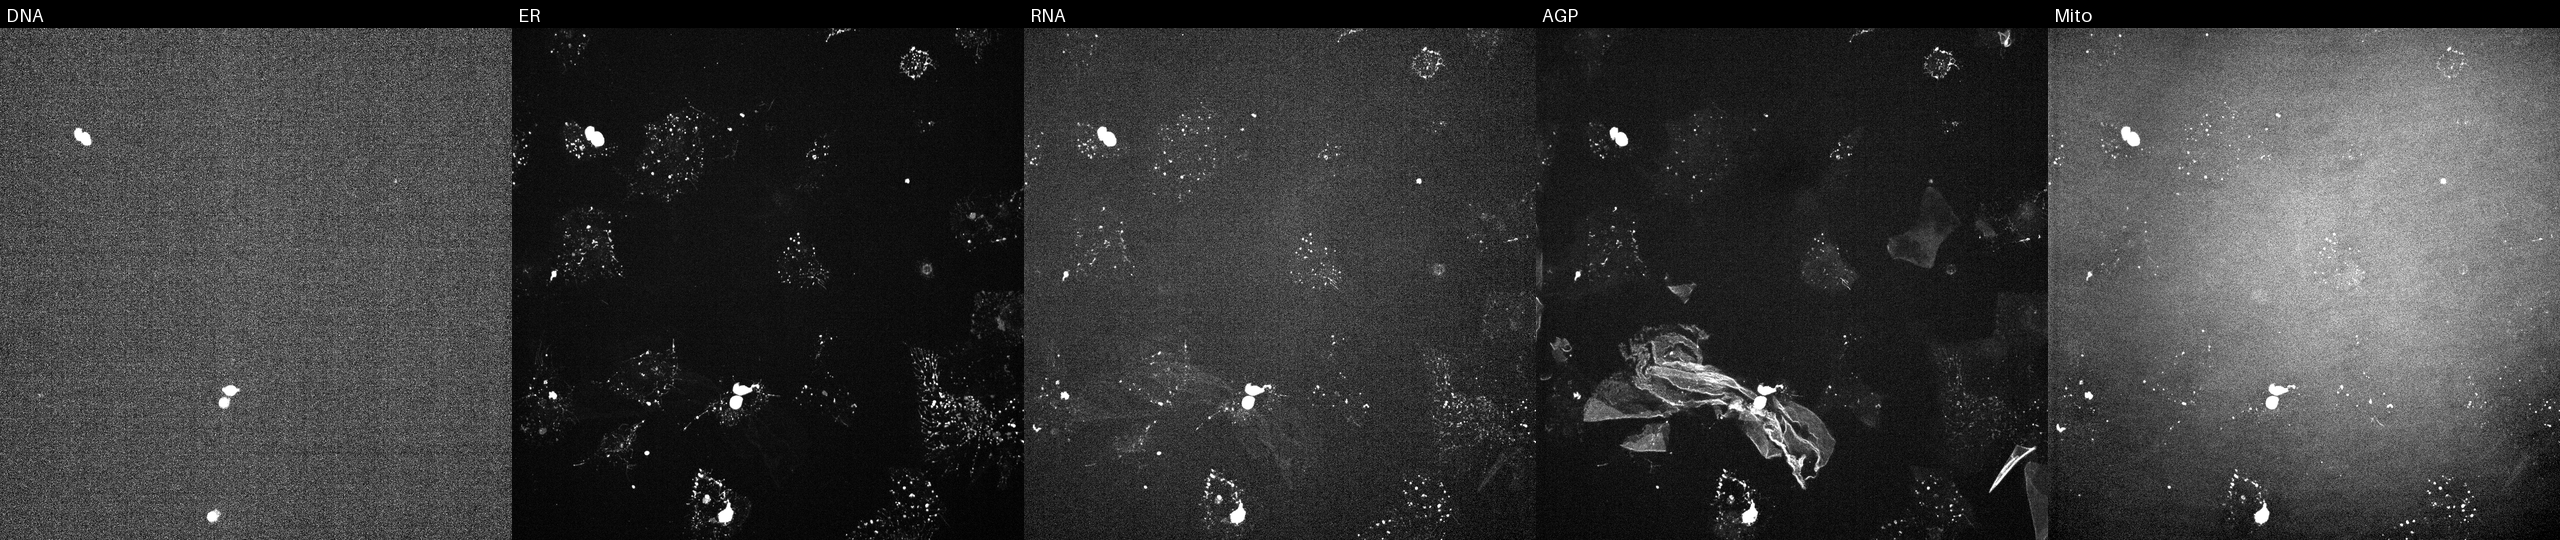
Five-channel Cell Painting image of U2OS cells treated with a small-molecule compound (InChIKey IAYGCINLNONXHY-UHFFFAOYSA-N) (JUMP id JCP2022_033914). Channels (left→right): DNA, ER, RNA, AGP, and Mito.